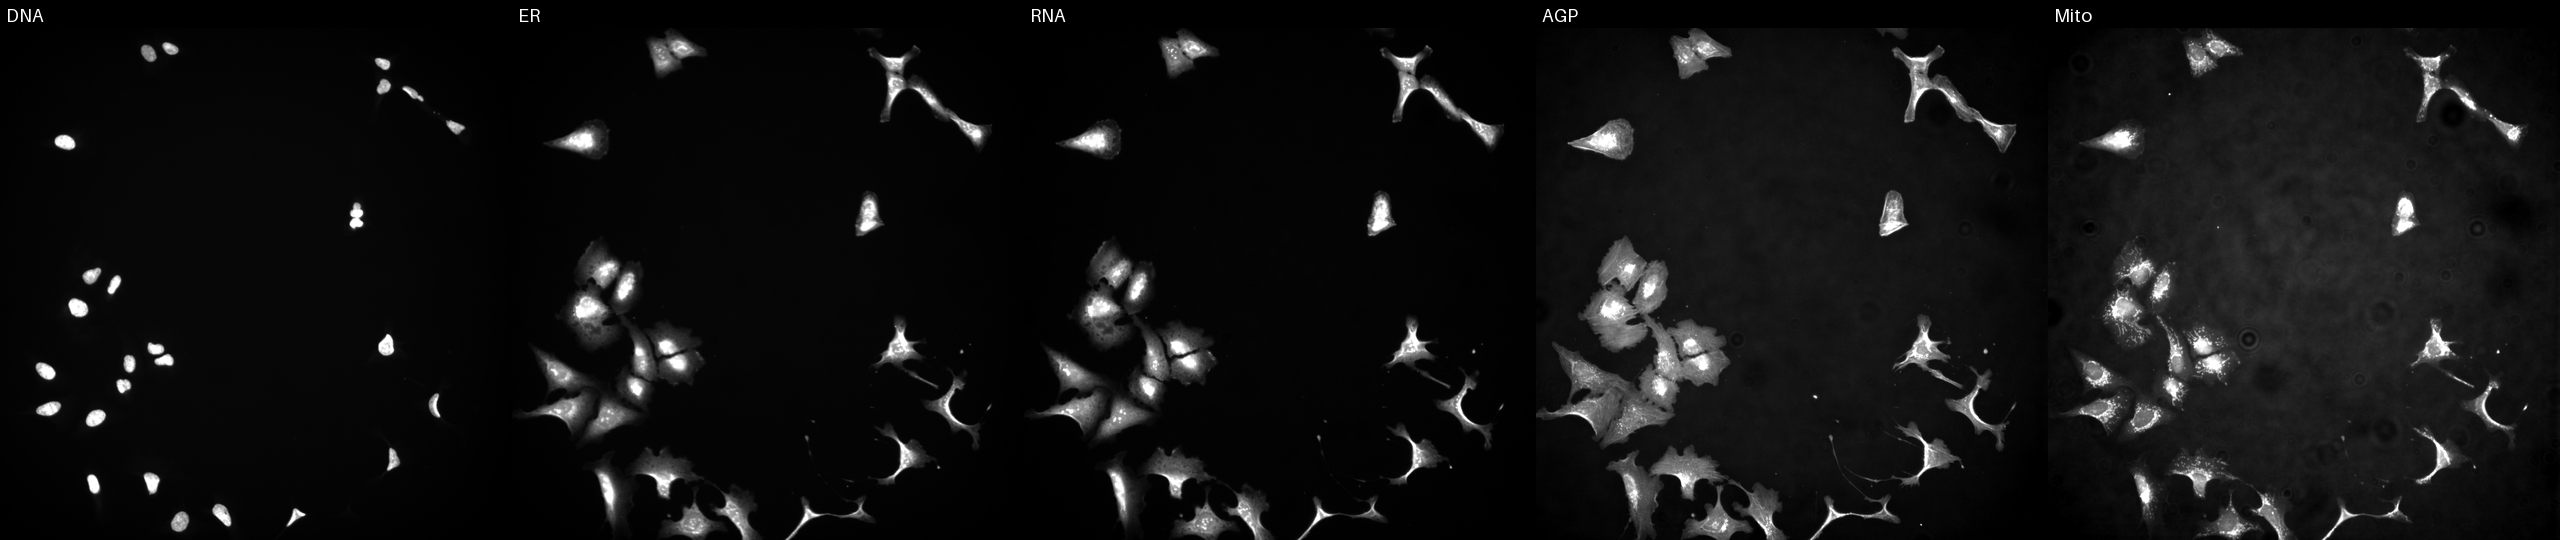
Five-channel Cell Painting image of U2OS cells transduced with an ORF construct for MPP3 (JUMP id JCP2022_913729). From left to right: DNA, ER, RNA, AGP, and Mito. Source 4, plate BR00123945, well I06.